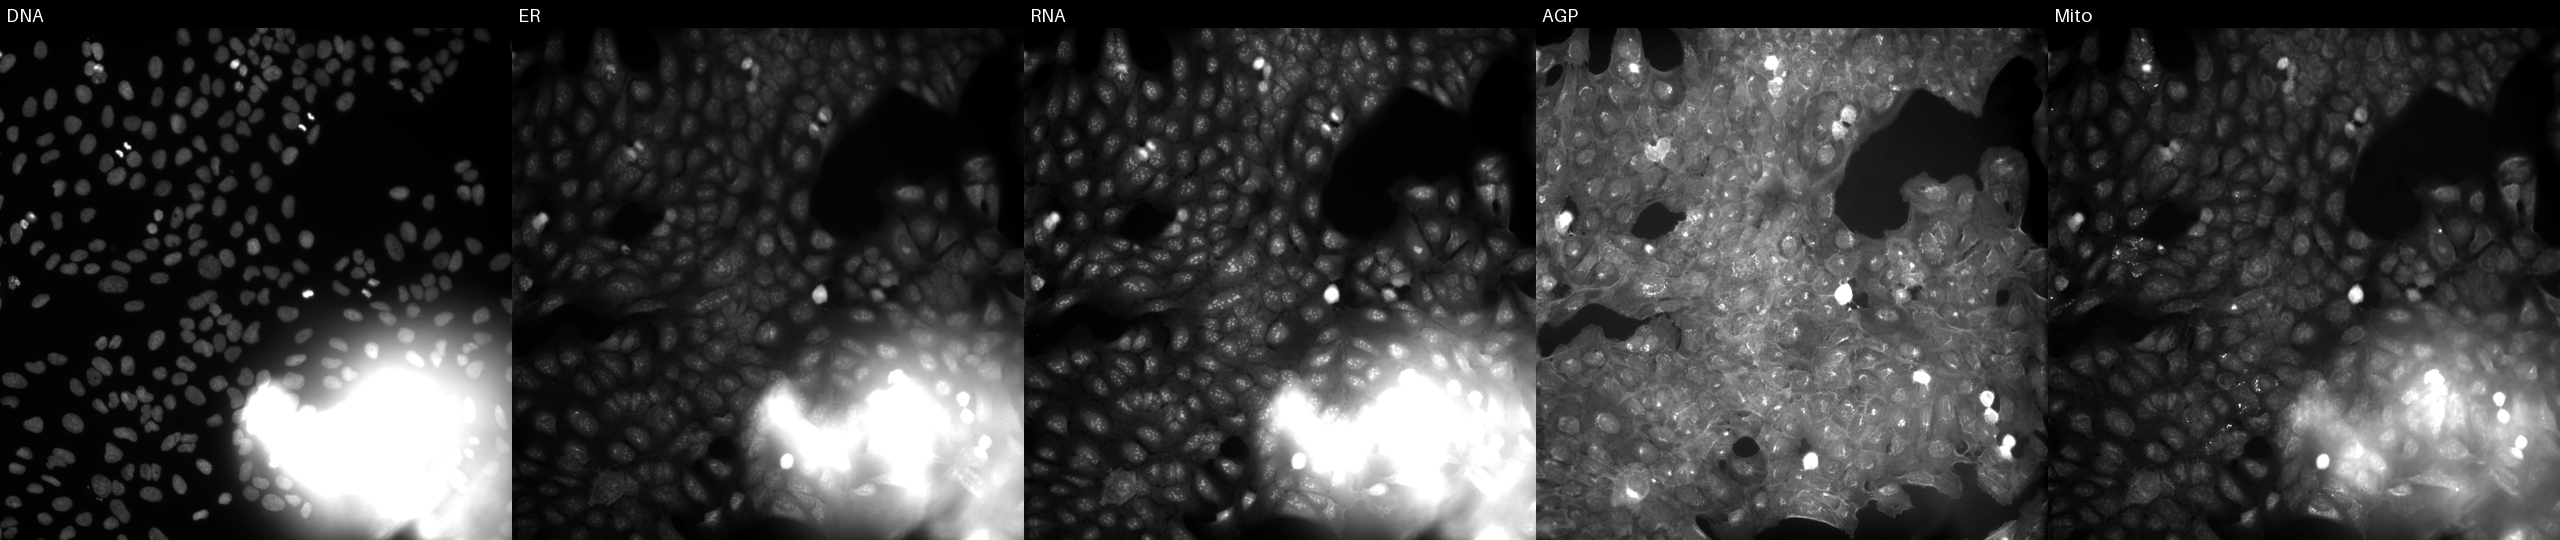
JUMP Cell Painting — COMPOUND plate. U2OS cells exposed to a small-molecule compound [SMILES: Cn1c(=NCc2cc(Br)ccc2O)[nH]c2ccccc21]. Panels show, left to right, DNA, ER, RNA, AGP, and Mito.